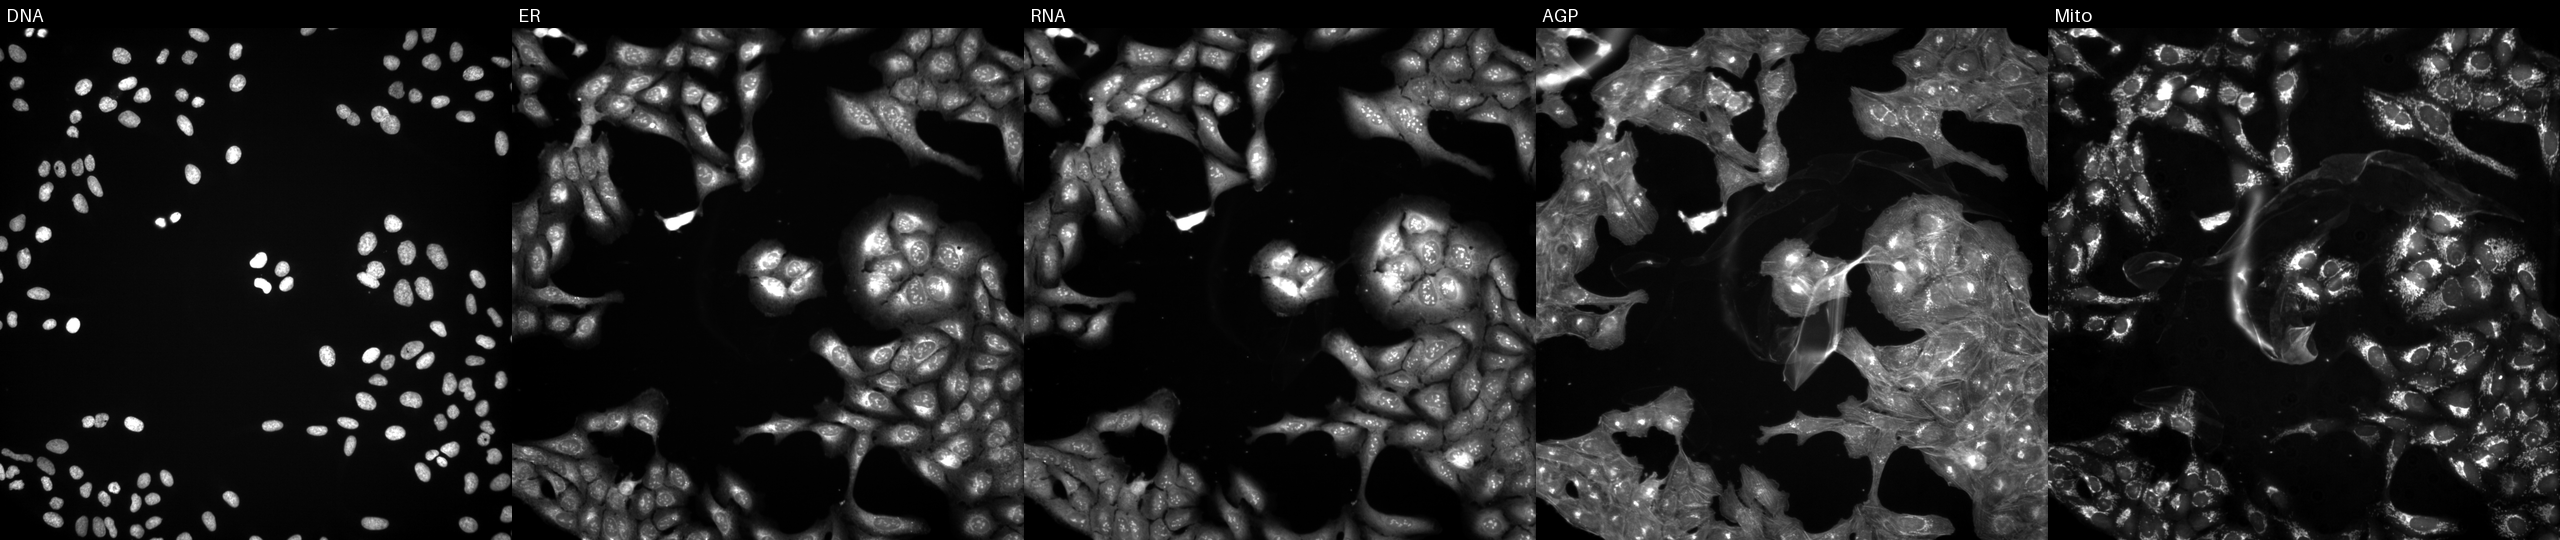
This image strip shows the five Cell Painting channels for a single field of U2OS cells treated with a small-molecule compound (InChIKey FTDNUHJQIJZIJJ-UHFFFAOYSA-N). The five panels, left to right, show DNA, ER, RNA, AGP, and Mito.